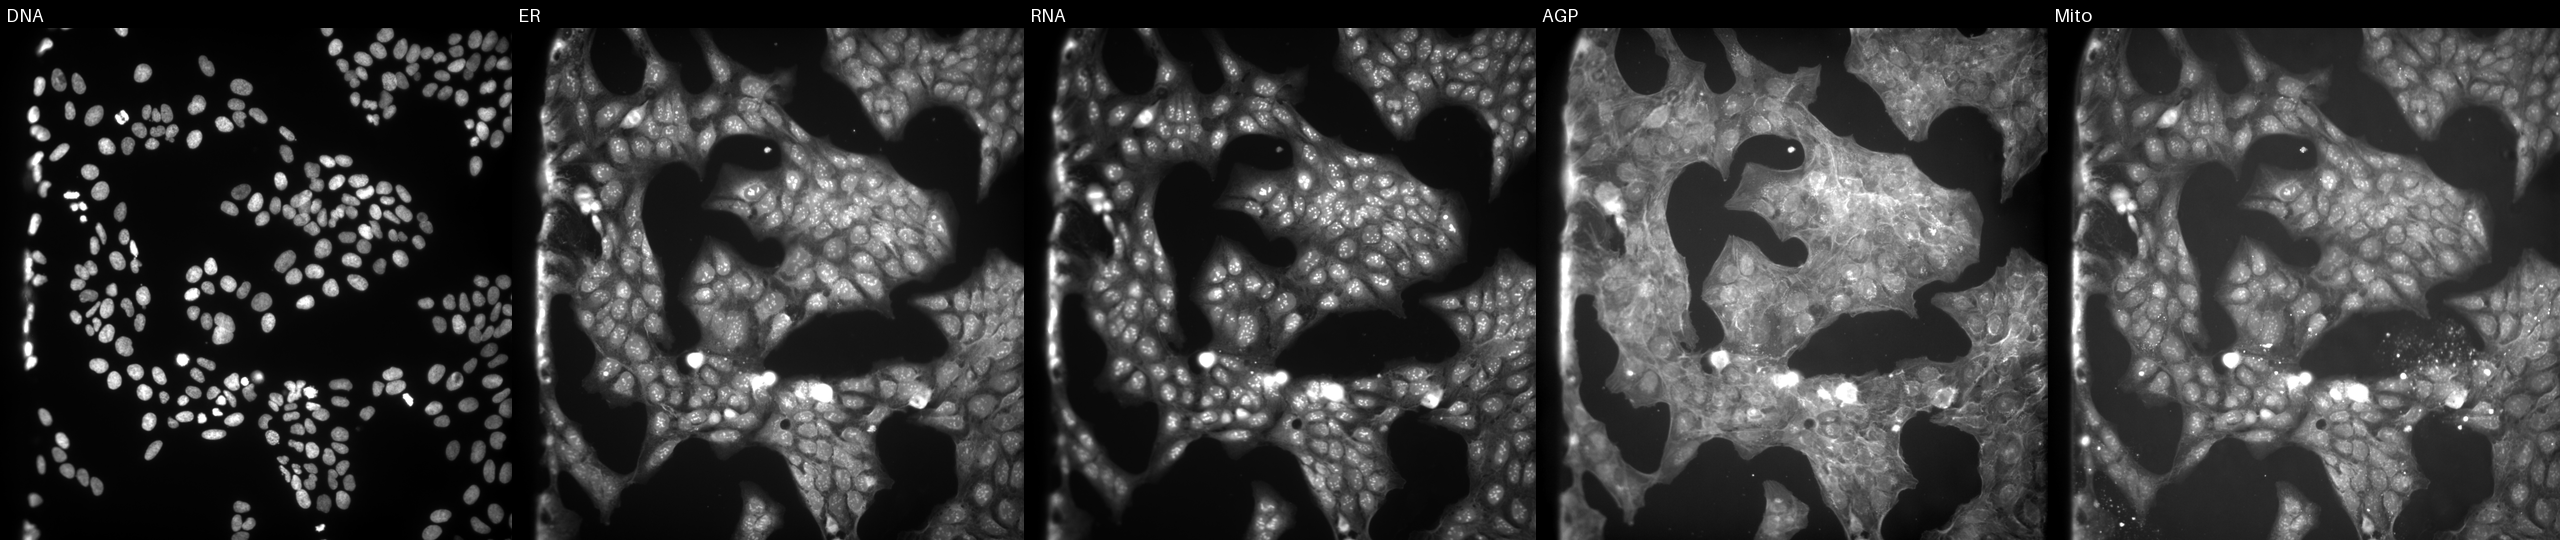
U2OS cells, Cell Painting assay, treated with a small-molecule compound. From left to right: DNA (nuclei); ER (endoplasmic reticulum); RNA (nucleoli and cytoplasmic RNA); AGP (actin cytoskeleton, Golgi, and plasma membrane); Mito (mitochondria). Each panel is percentile-stretched 16-bit fluorescence. Source 9, plate GR00003382, well U01.